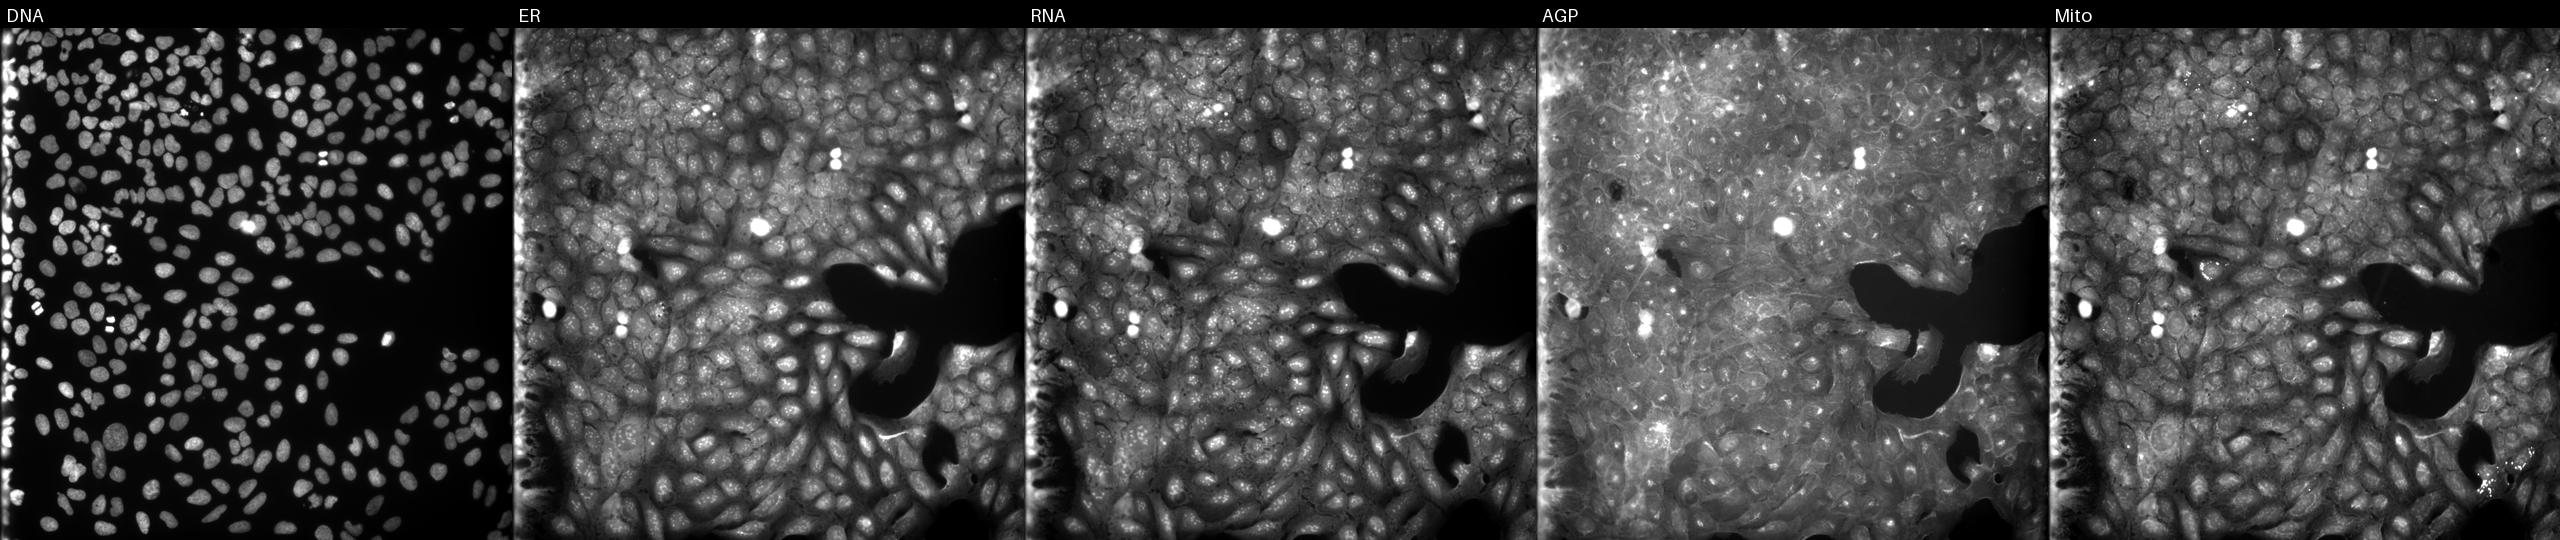
U2OS cells, Cell Painting assay, perturbed with a small-molecule compound (InChIKey MMNMEYWUIYBJJM-UHFFFAOYSA-N) (JUMP id JCP2022_055100). Panels show, left to right, DNA (nuclei); ER (endoplasmic reticulum); RNA (nucleoli and cytoplasmic RNA); AGP (actin cytoskeleton, Golgi, and plasma membrane); Mito (mitochondria). Each panel is percentile-stretched 16-bit fluorescence.